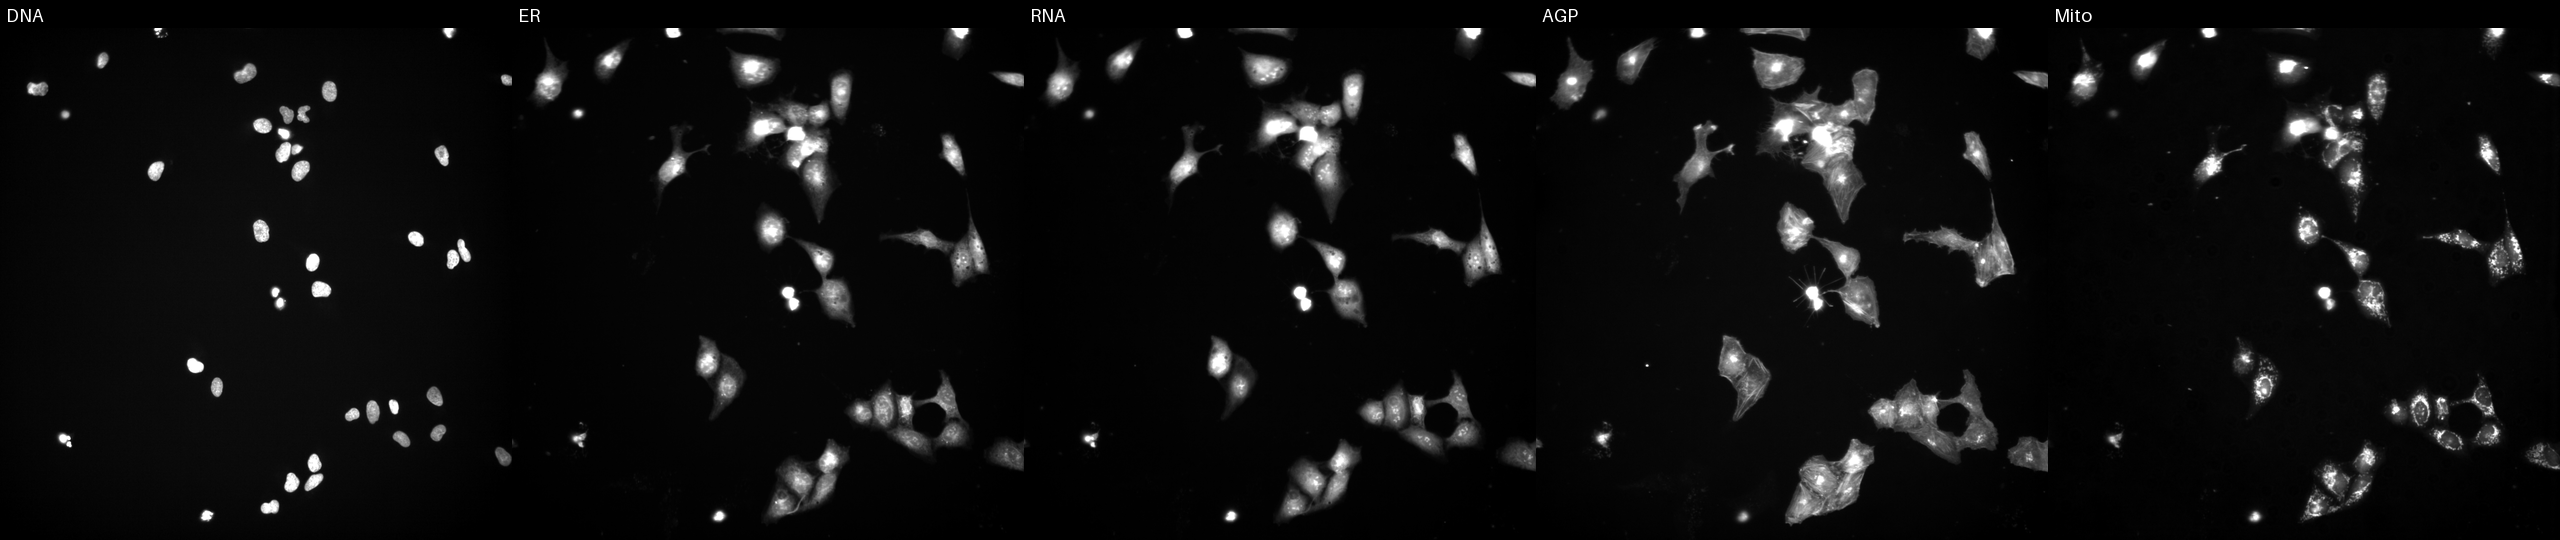
From left to right: DNA, ER, RNA, AGP, and Mito. U2OS osteosarcoma cells treated with a small-molecule compound (InChIKey AYCPARAPKDAOEN-UHFFFAOYSA-N) [SMILES: Cc1nc(=Nc2[nH]nc3c2CN(C(=O)NC(CN(C)C)c2ccccc2)C3(C)C)c2sccc2[nH]1]. Cell Painting assay, JUMP-CP dataset.